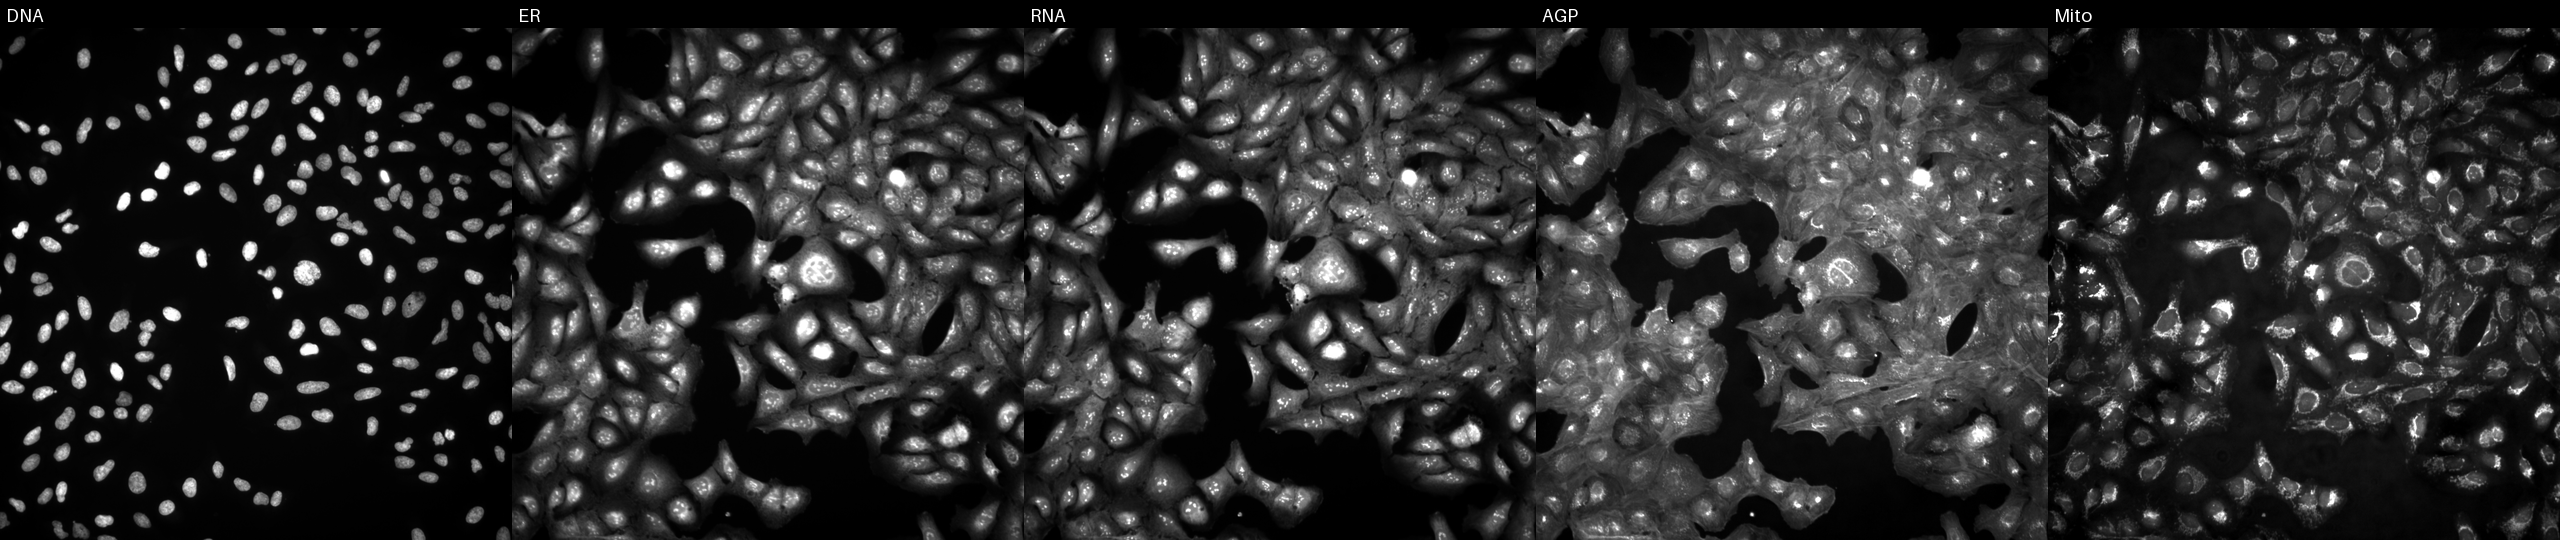
Five-channel Cell Painting image of U2OS cells untreated (empty-well control) (JUMP id JCP2022_999999). Channels (left→right): DNA, ER, RNA, AGP, and Mito.